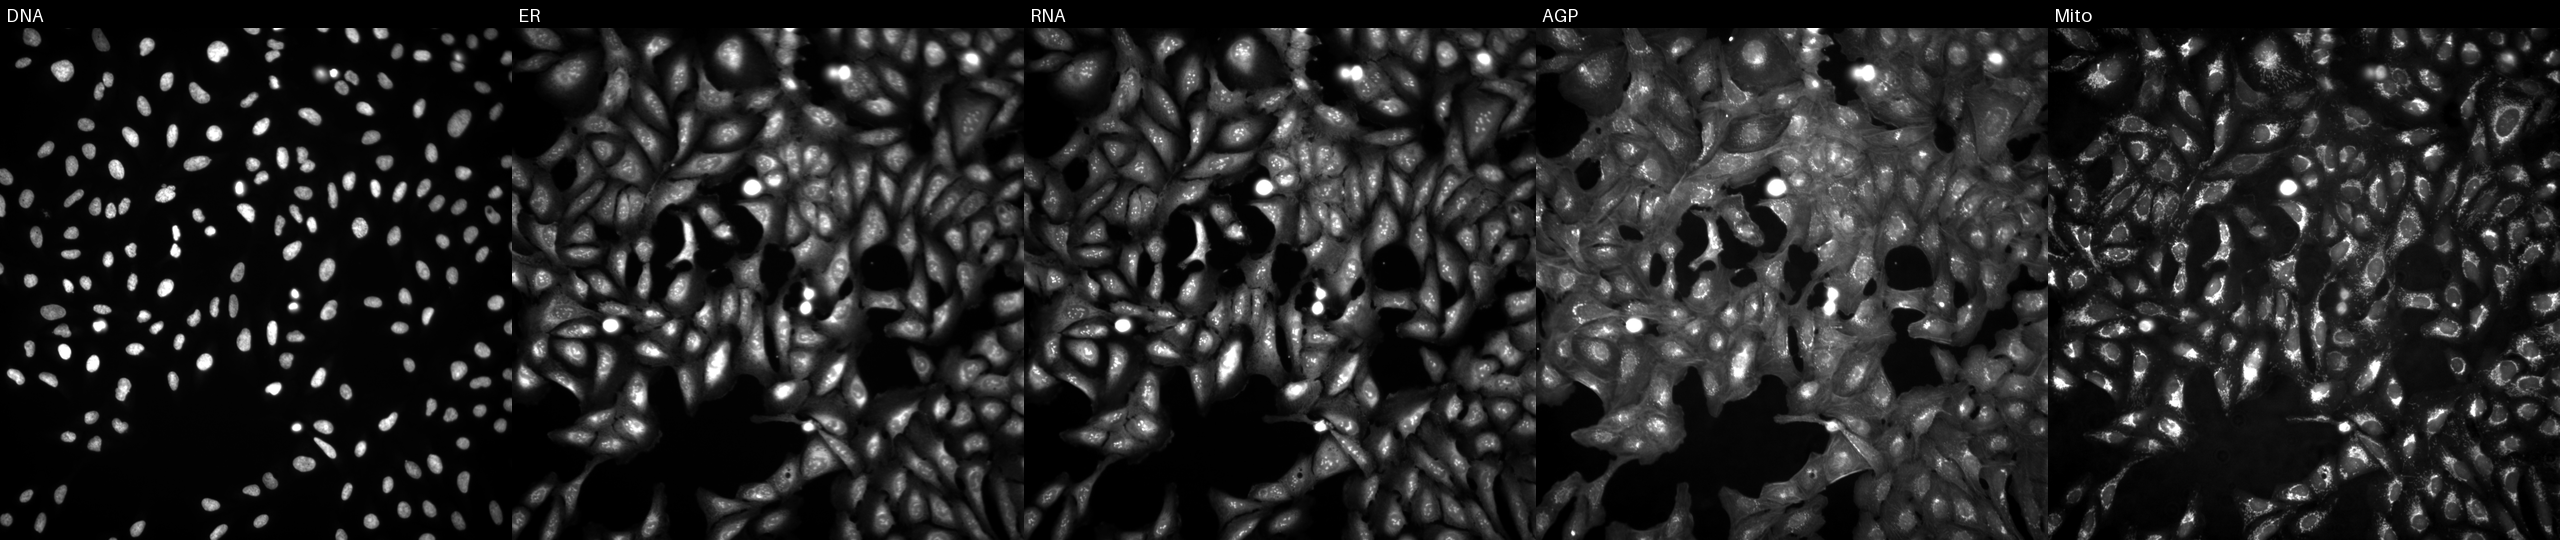
This image strip shows the five Cell Painting channels for a single field of U2OS cells untreated (empty-well control) (JUMP id JCP2022_999999). The five panels, left to right, show DNA (nuclei); ER (endoplasmic reticulum); RNA (nucleoli and cytoplasmic RNA); AGP (actin cytoskeleton, Golgi, and plasma membrane); Mito (mitochondria). Source 4, plate BR00124793, well I17.